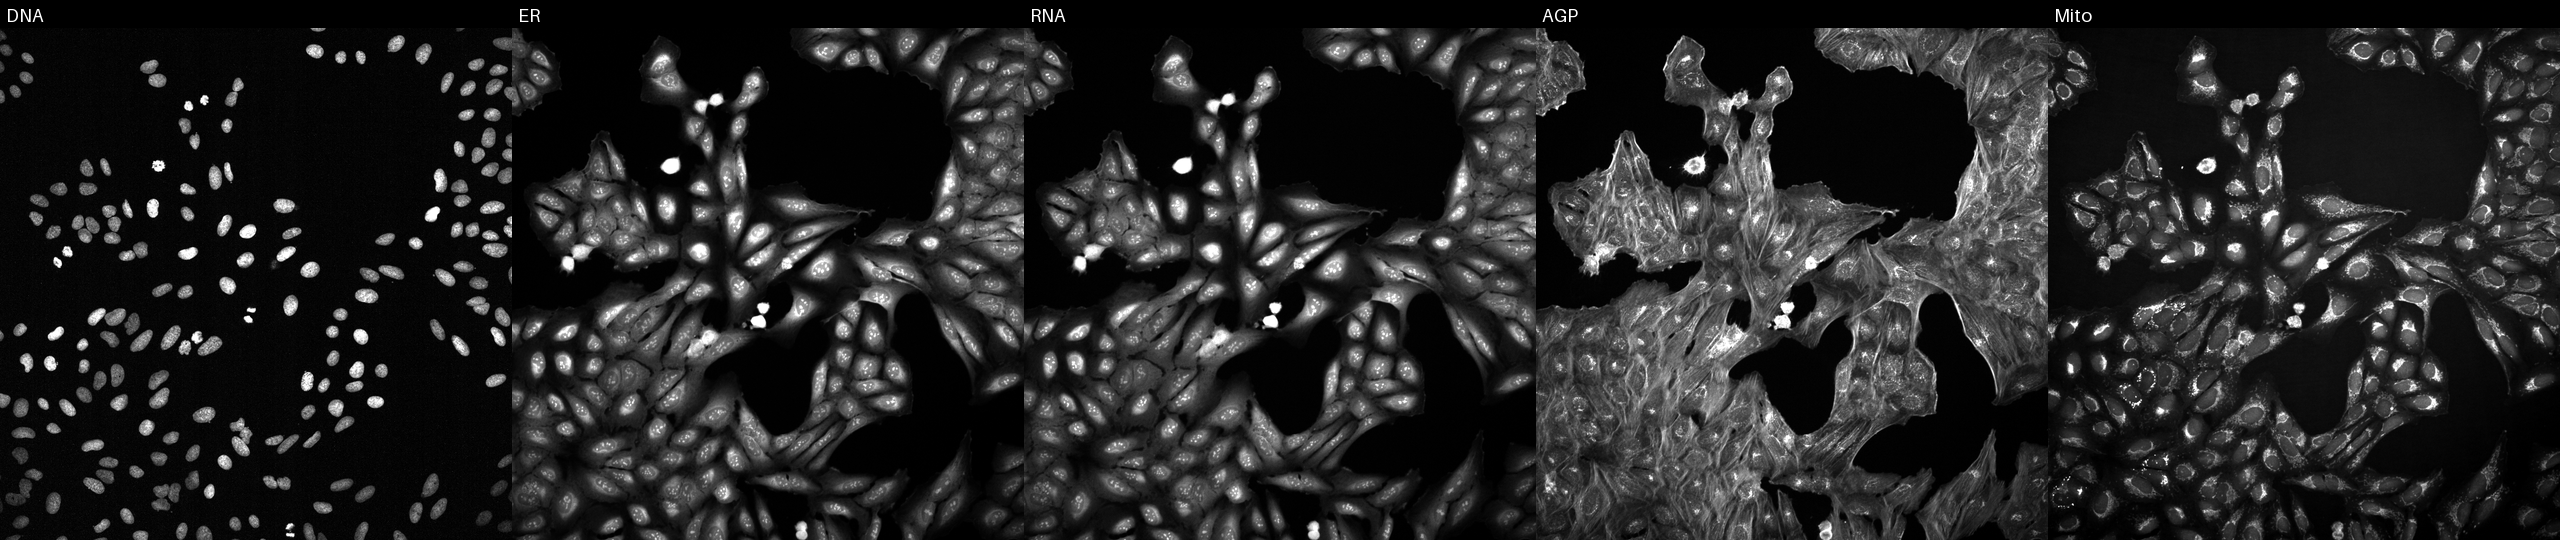
U2OS cells, Cell Painting assay, treated with a small-molecule compound. From left to right: Hoechst 33342, concanavalin A, SYTO 14, phalloidin and WGA, MitoTracker. Each panel is percentile-stretched 16-bit fluorescence. Source 2, plate 1053600674, well E09.